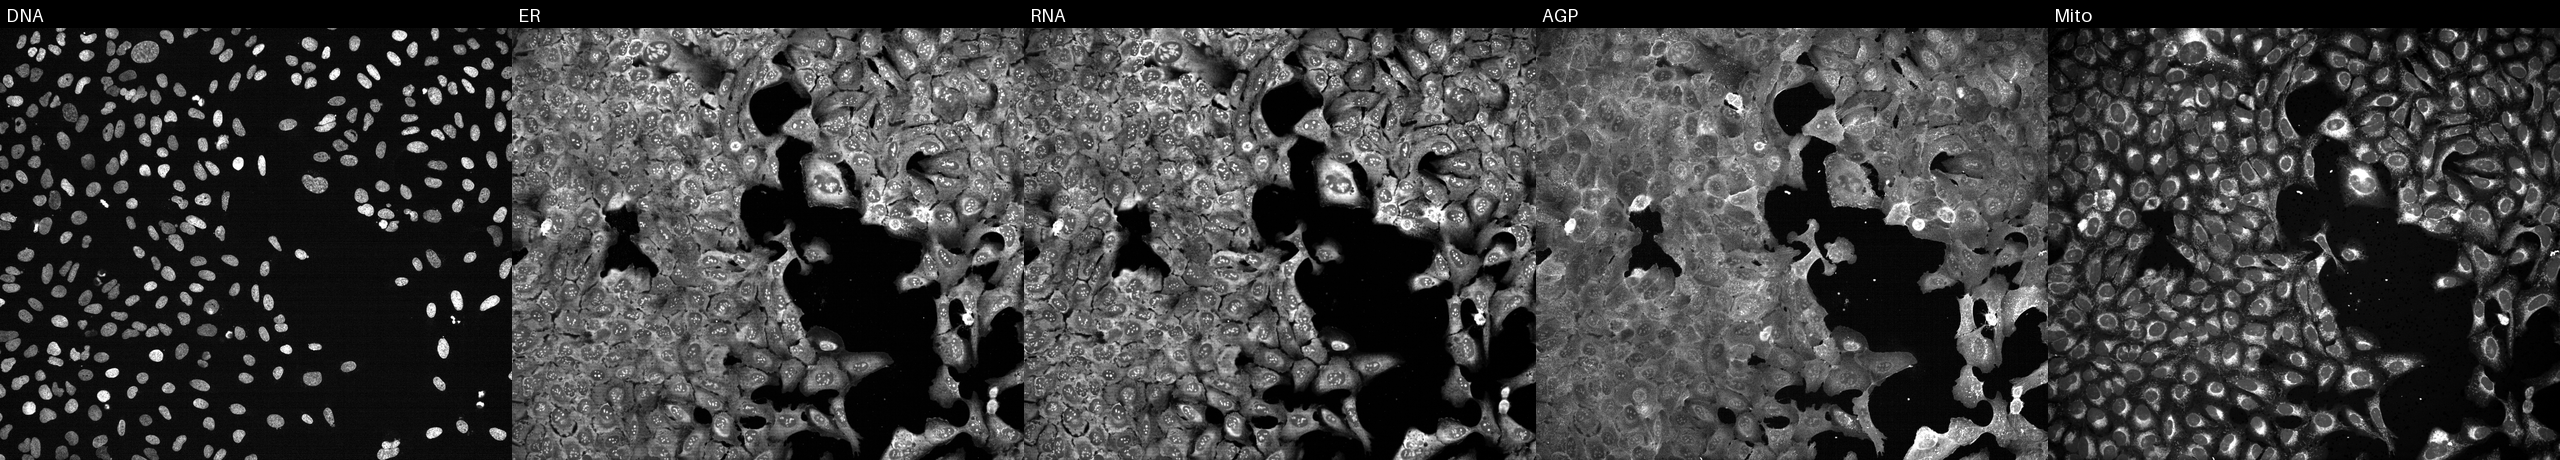
This image strip shows the five Cell Painting channels for a single field of U2OS cells following CRISPR knockout of SPR (JUMP id JCP2022_806749). Channels (left→right): DNA, ER, RNA, AGP, and Mito.